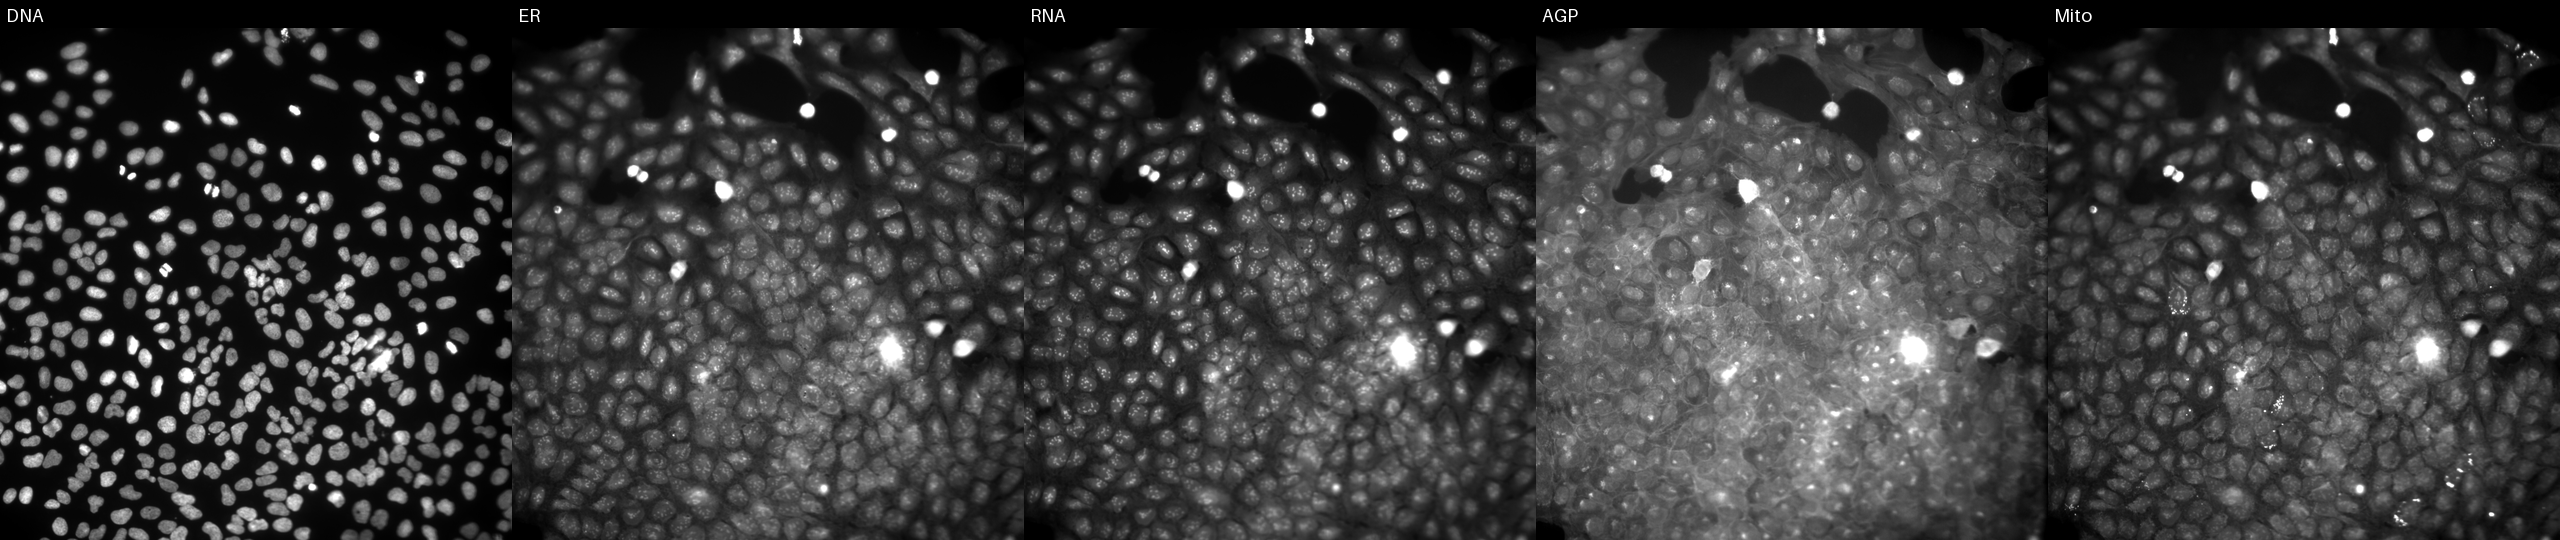
From left to right: DNA (nuclei); ER (endoplasmic reticulum); RNA (nucleoli and cytoplasmic RNA); AGP (actin cytoskeleton, Golgi, and plasma membrane); Mito (mitochondria). U2OS osteosarcoma cells exposed to a small-molecule compound (InChIKey GIDUYOLVTNVGNP-UHFFFAOYSA-N). Cell Painting assay, JUMP-CP dataset.